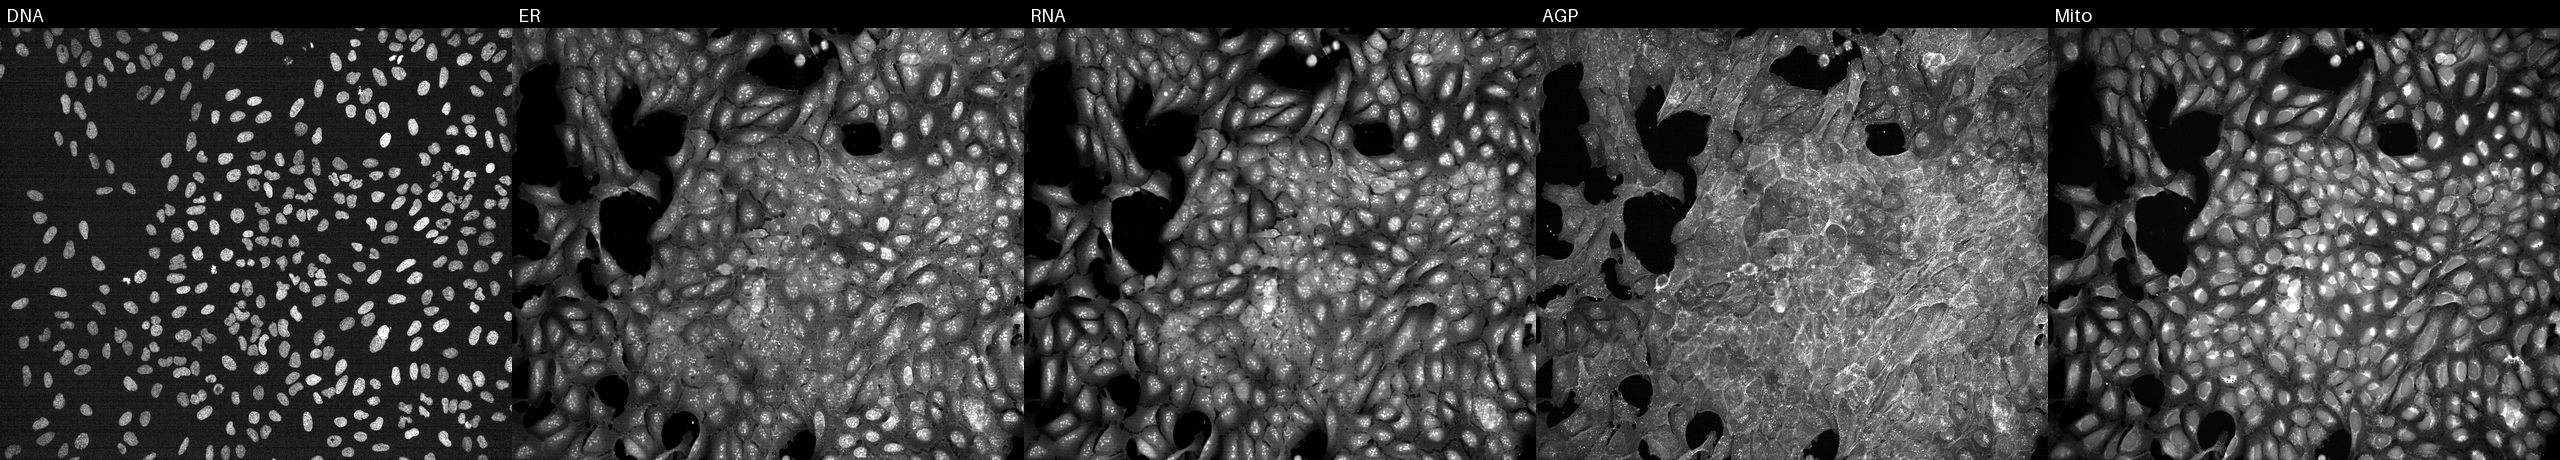
Panels show, left to right, Hoechst 33342, concanavalin A, SYTO 14, phalloidin and WGA, MitoTracker. U2OS osteosarcoma cells exposed to DMSO alone as a negative control. Cell Painting assay, JUMP-CP dataset.